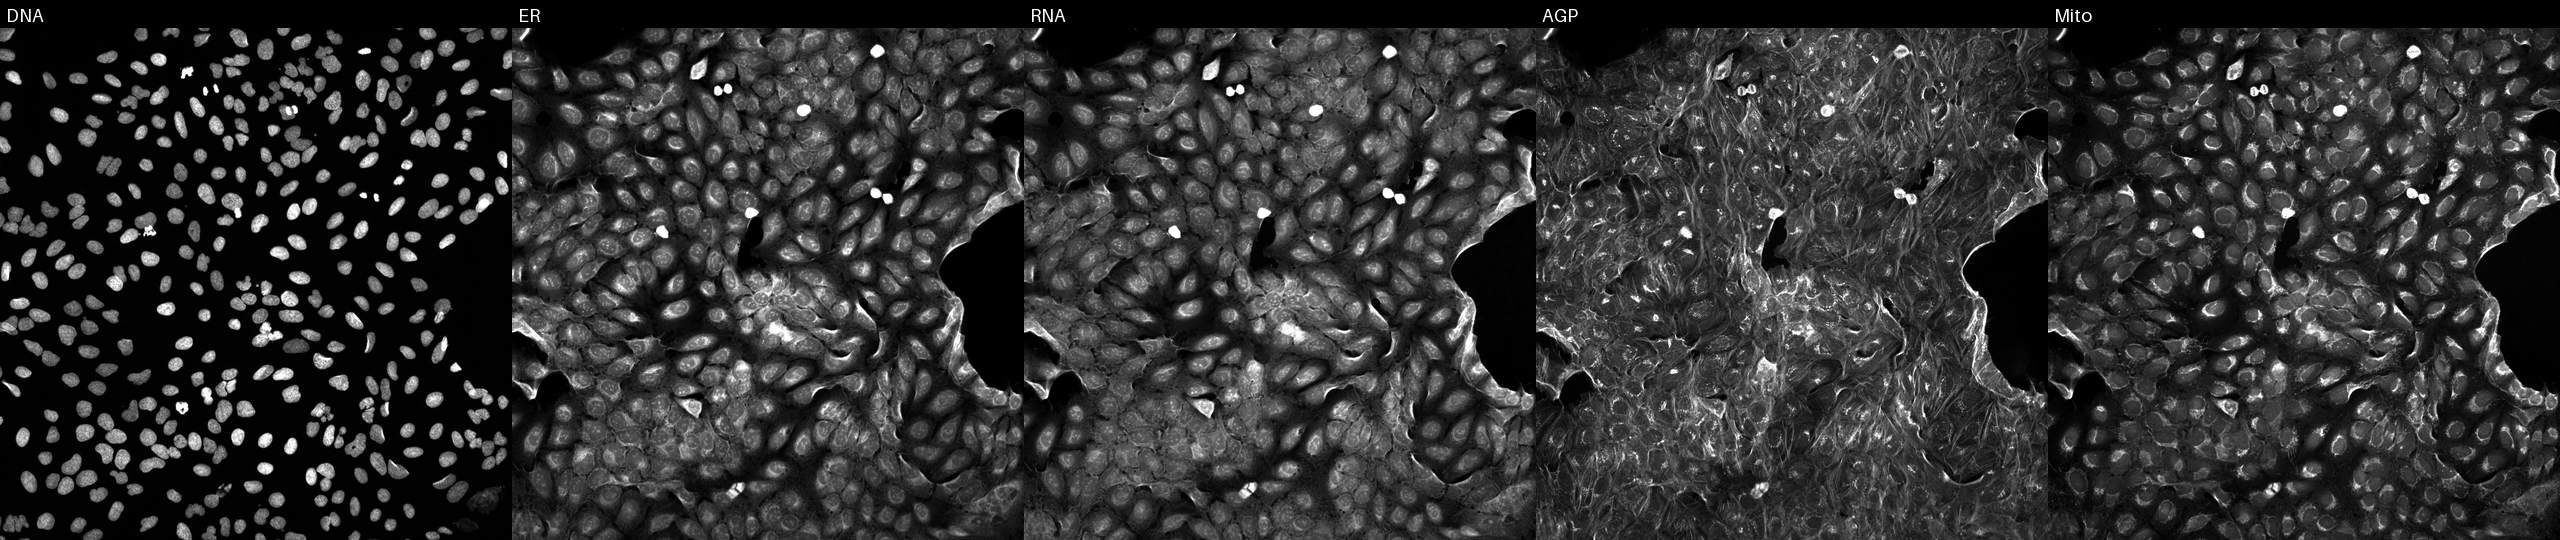
From left to right: DNA, ER, RNA, AGP, and Mito. U2OS osteosarcoma cells exposed to DMSO alone as a negative control. Cell Painting assay, JUMP-CP dataset. Source 5, plate ACPJUM012, well O11.